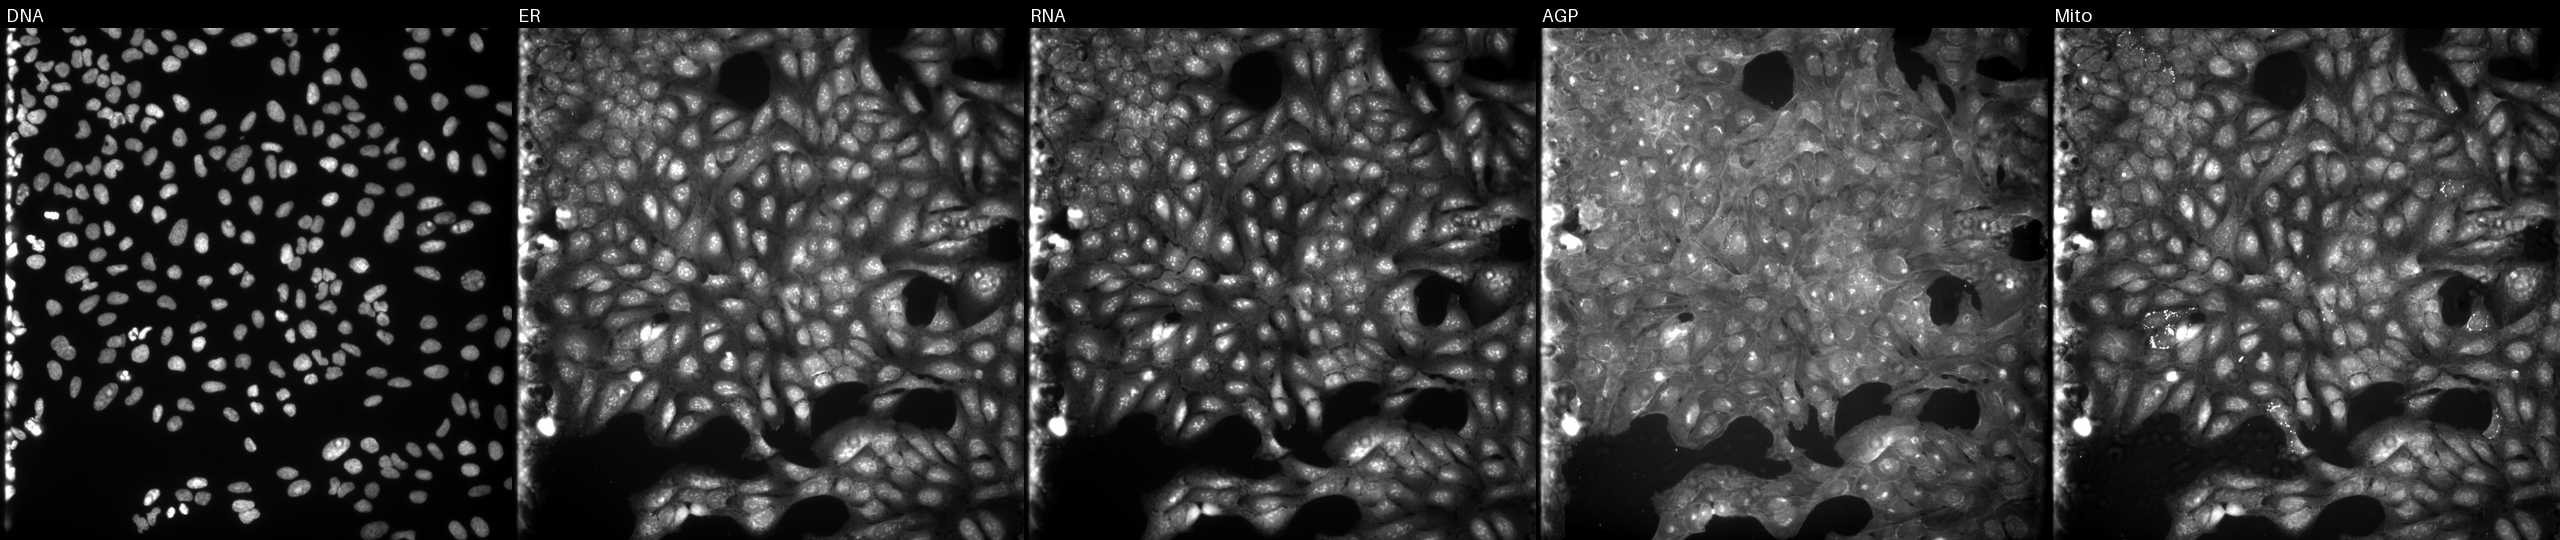
U2OS cells, Cell Painting assay, perturbed with a small-molecule compound (InChIKey OXAGHNGPSNFWKA-UHFFFAOYSA-N). The five panels, left to right, show Hoechst 33342, concanavalin A, SYTO 14, phalloidin and WGA, MitoTracker. Each panel is percentile-stretched 16-bit fluorescence.